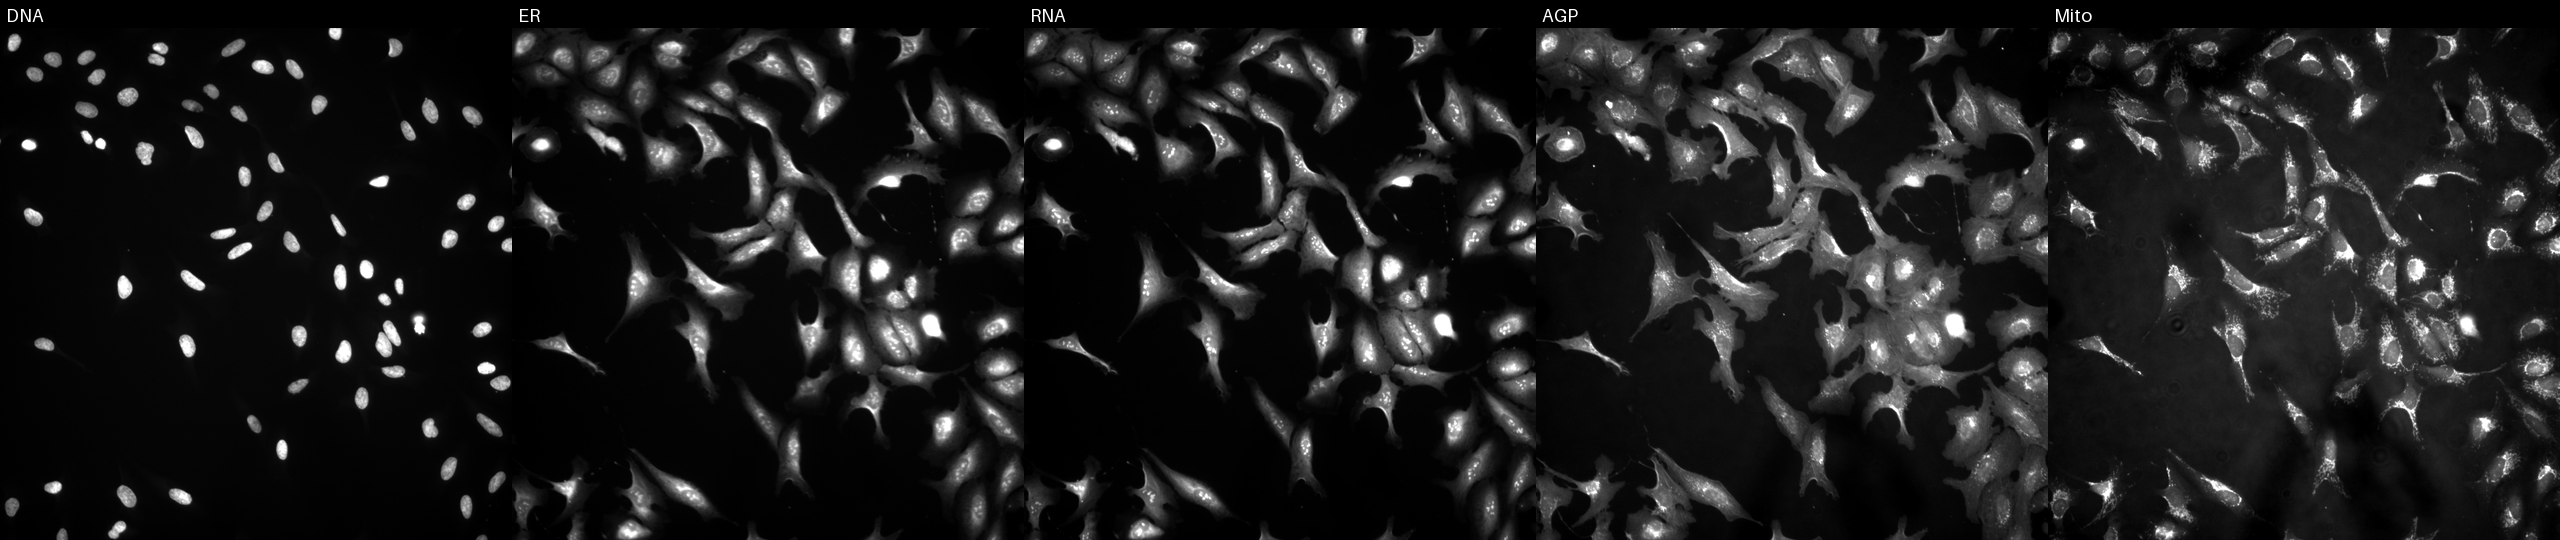
Five-channel Cell Painting image of U2OS cells with HNRNPUL1 overexpressed (ORF). Panels show, left to right, Hoechst 33342, concanavalin A, SYTO 14, phalloidin and WGA, MitoTracker.